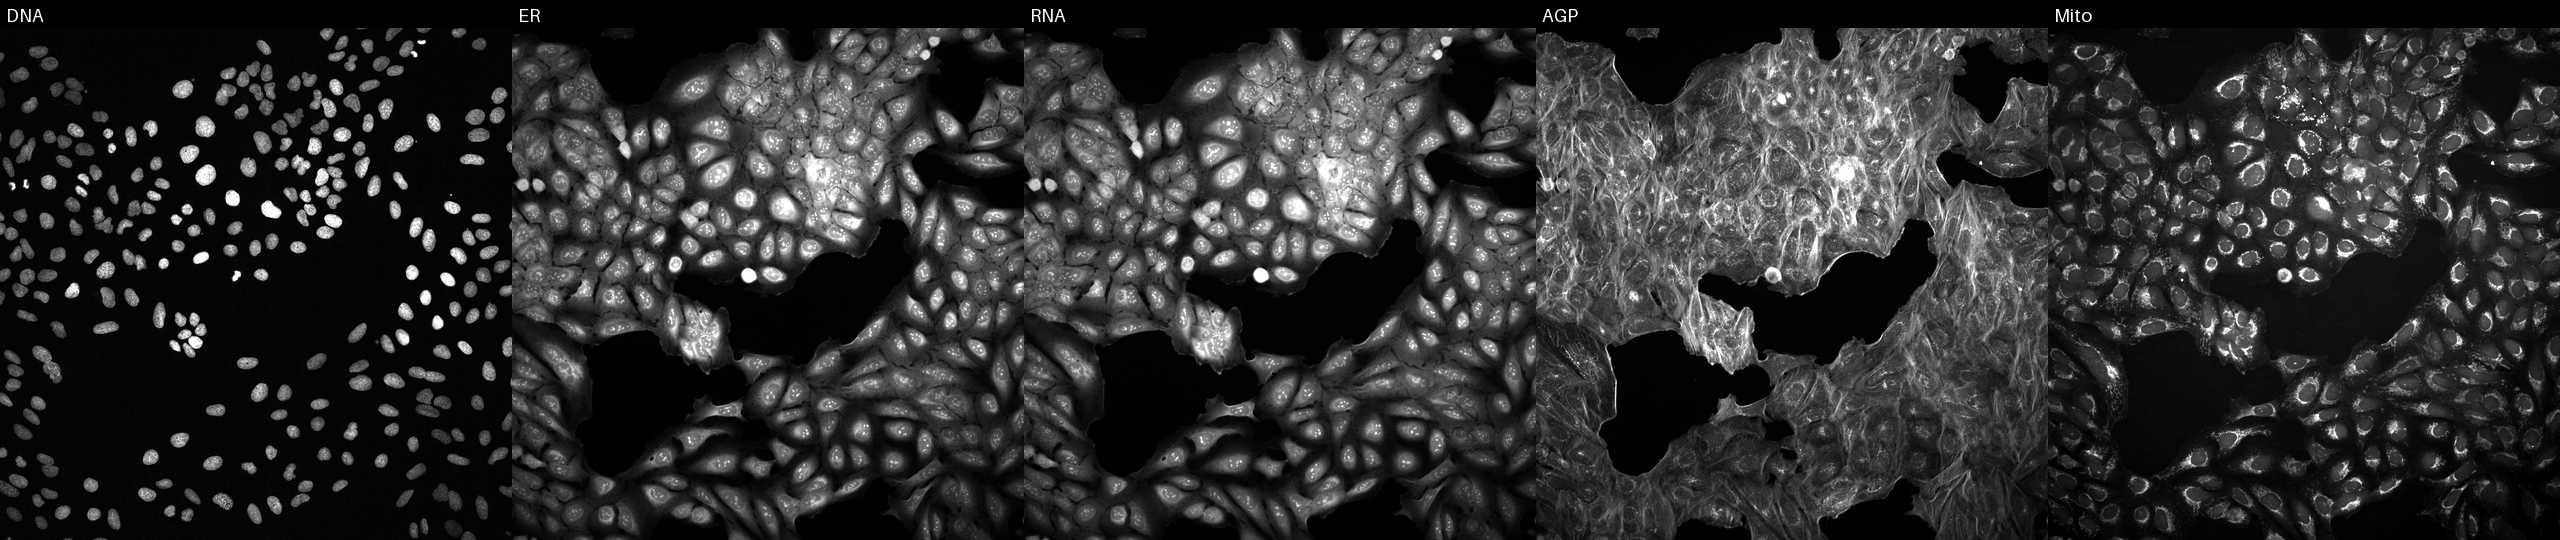
Five-channel Cell Painting image of U2OS cells perturbed with a small-molecule compound (InChIKey NUHYNNDRVZGICW-UHFFFAOYSA-N) [SMILES: CCC12CC3CC(C1)CC(NC(=O)NC14CC5CC(CC(CC)(C5)C1)C4)(C3)C2] (JUMP id JCP2022_061417). Panels show, left to right, DNA, ER, RNA, AGP, and Mito.